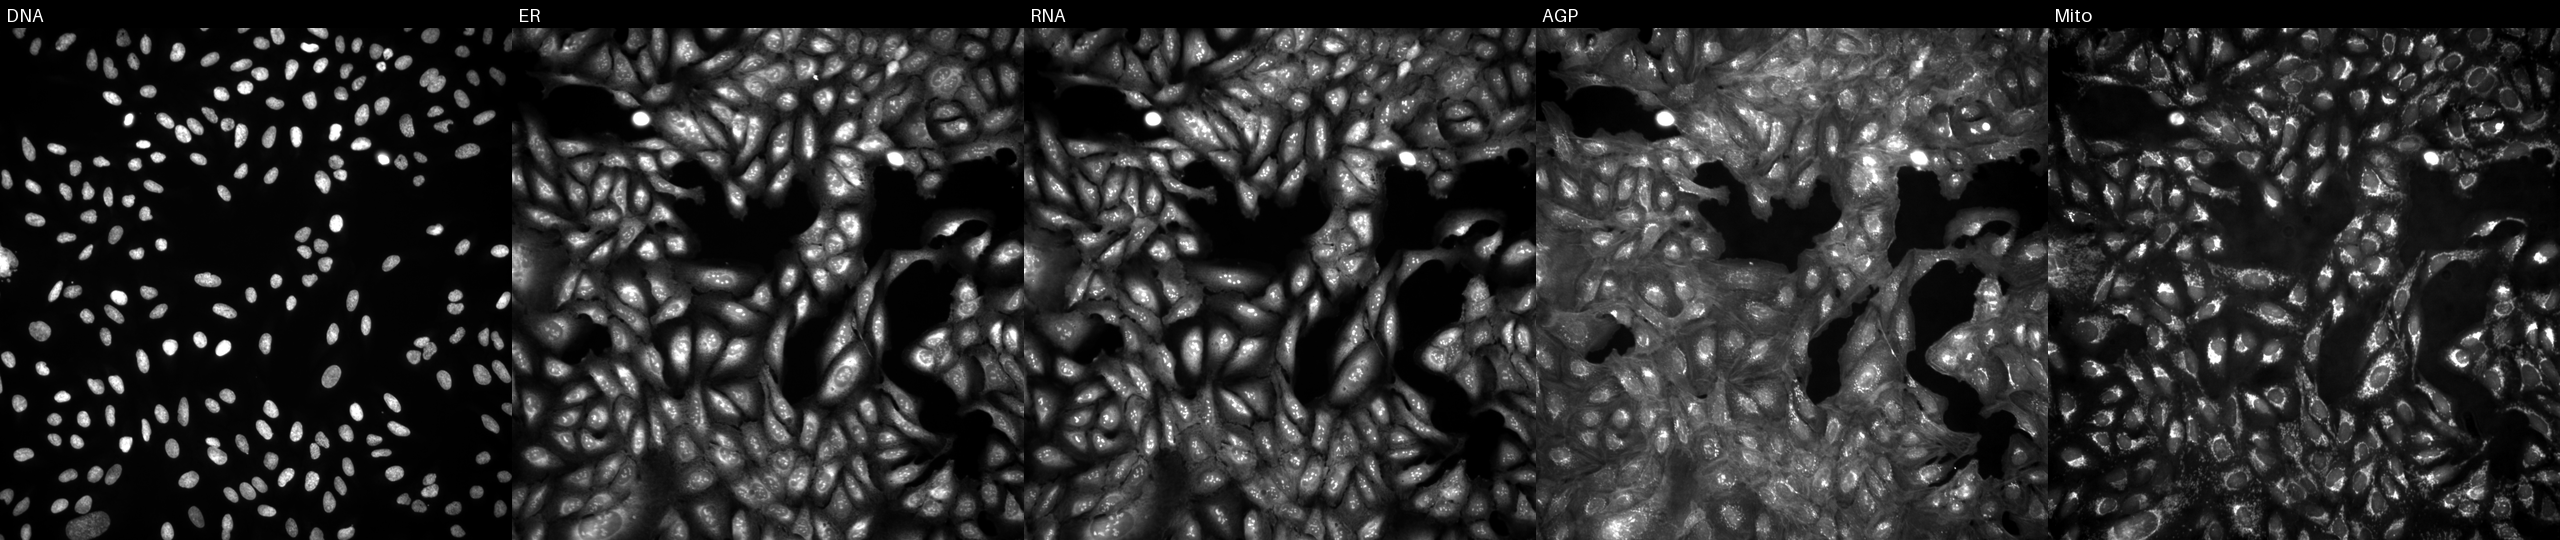
Five-channel Cell Painting image of U2OS cells untreated (empty-well control). Panels show, left to right, DNA (nuclei); ER (endoplasmic reticulum); RNA (nucleoli and cytoplasmic RNA); AGP (actin cytoskeleton, Golgi, and plasma membrane); Mito (mitochondria).